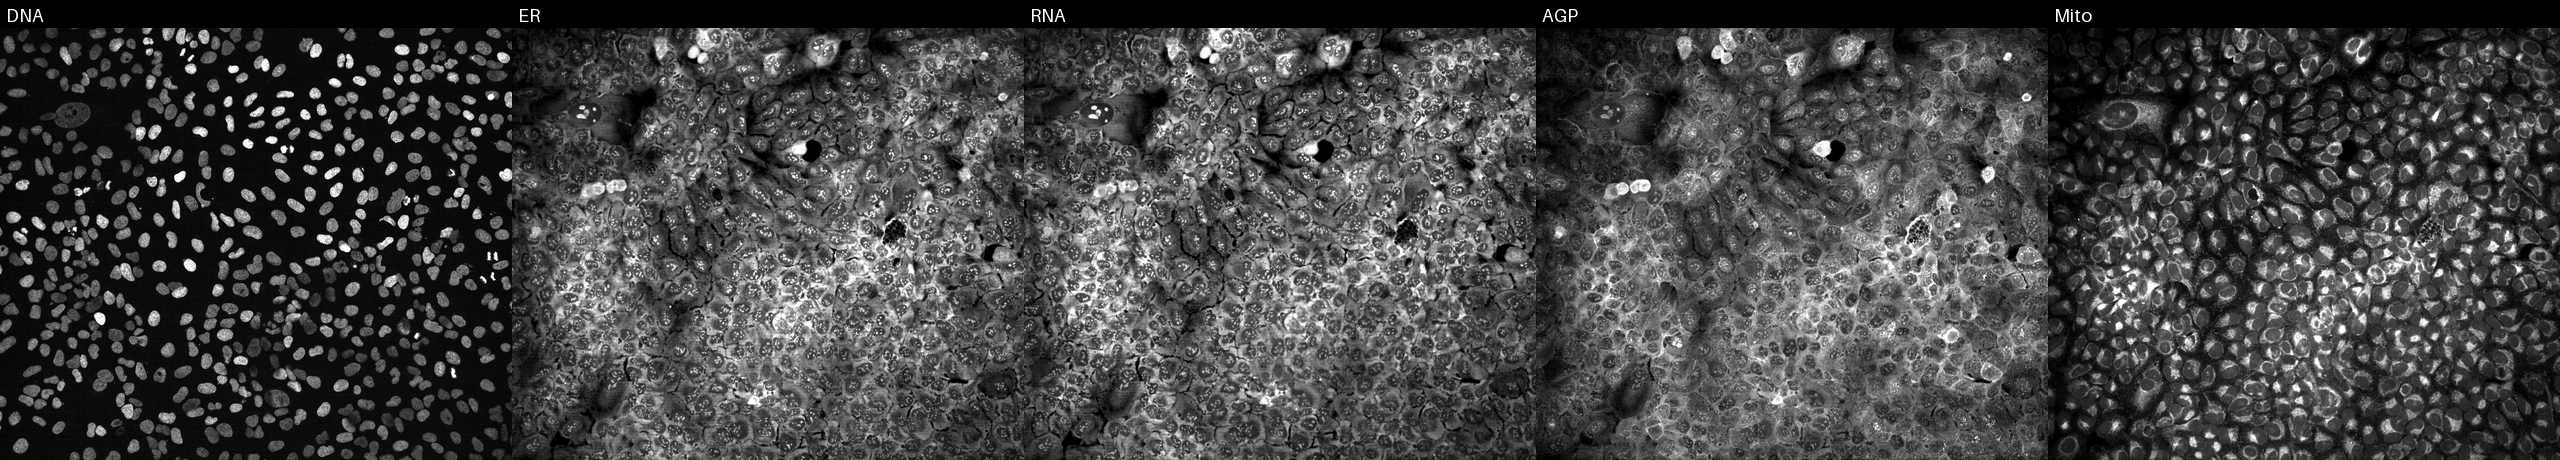
U2OS cells, Cell Painting assay, with AMACR knocked out by CRISPR (JUMP id JCP2022_800434). Panels show, left to right, Hoechst 33342, concanavalin A, SYTO 14, phalloidin and WGA, MitoTracker. Each panel is percentile-stretched 16-bit fluorescence.